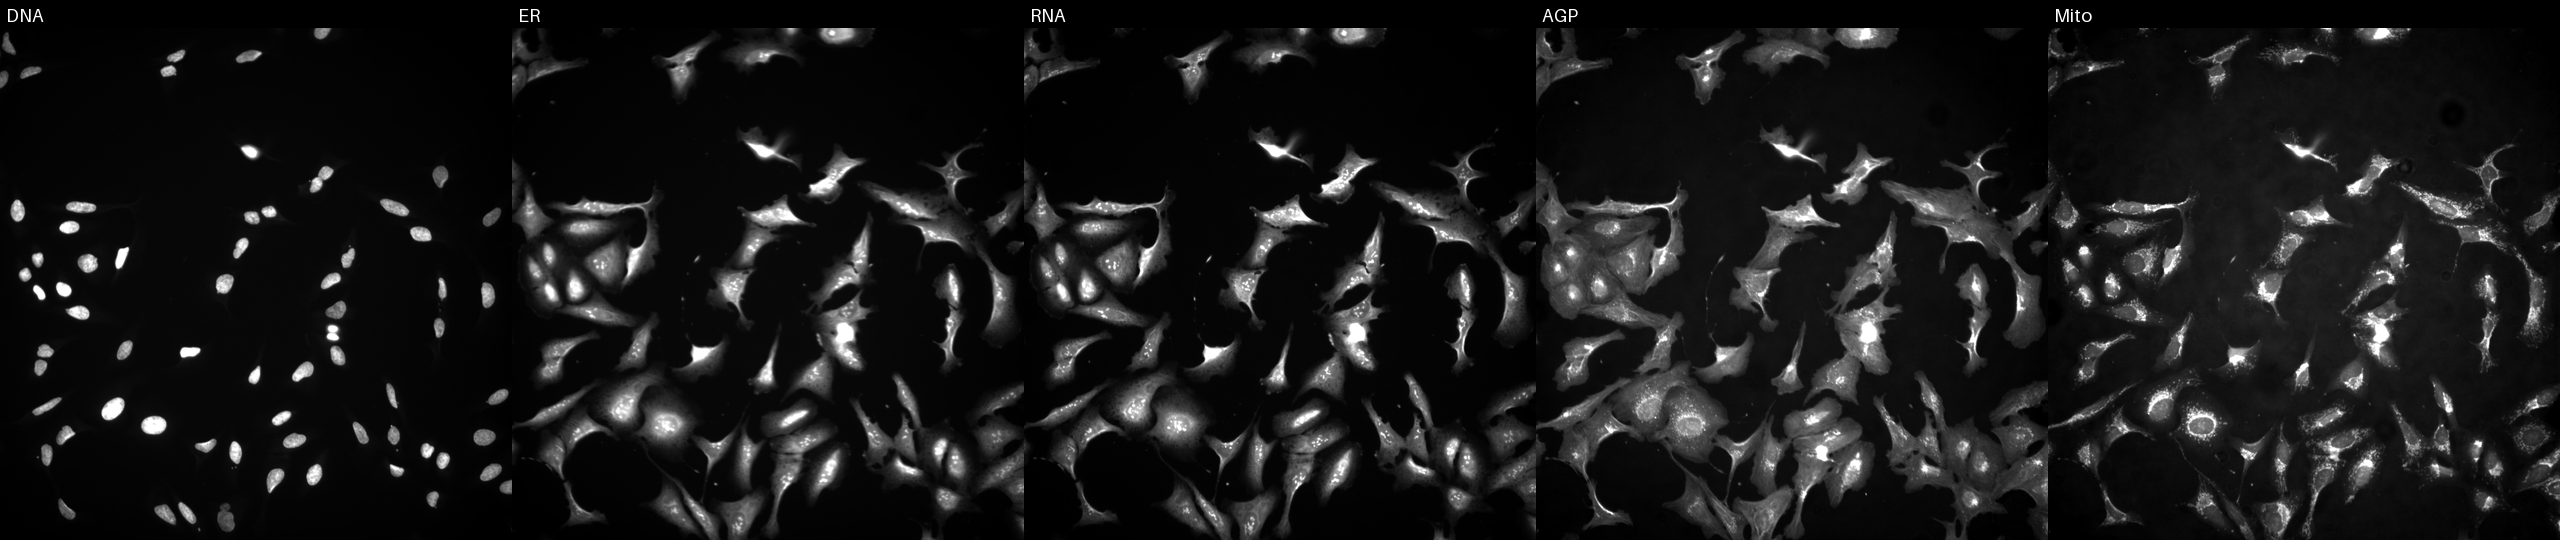
High-content fluorescence microscopy (Cell Painting). Cell line: U2OS. Perturbation: transduced with an ORF construct for ELK1 (JUMP id JCP2022_900466). The five panels, left to right, show Hoechst 33342, concanavalin A, SYTO 14, phalloidin and WGA, MitoTracker.